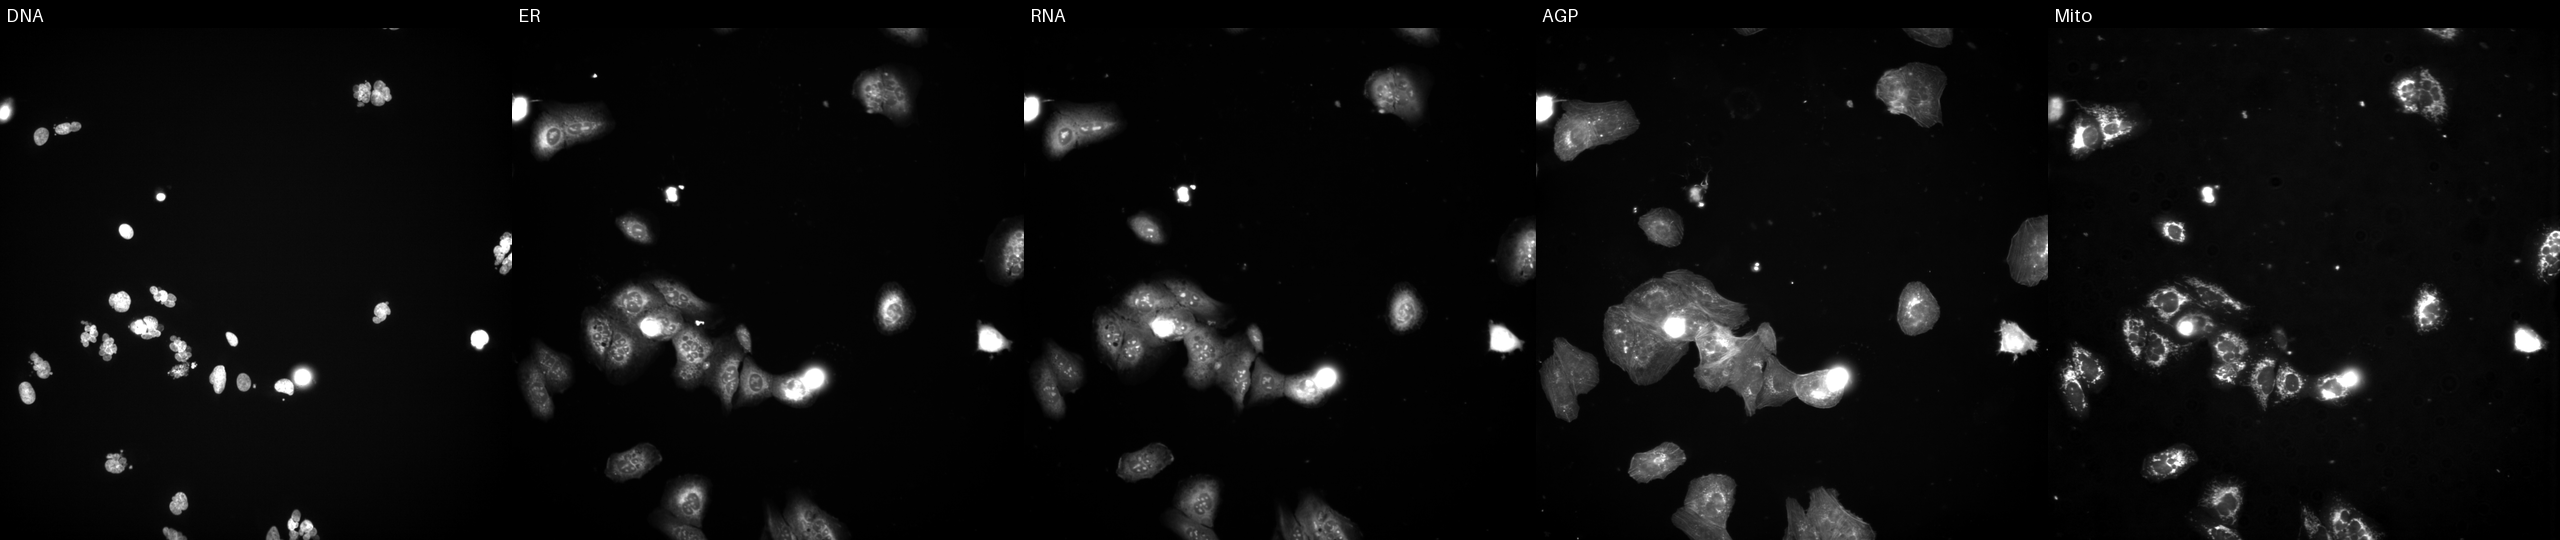
JUMP Cell Painting — COMPOUND plate. U2OS cells treated with a small-molecule compound (InChIKey QSXBNJLMLRJUSI-UHFFFAOYSA-N). Channels (left→right): DNA, ER, RNA, AGP, and Mito. Source 3, plate BR5867b3, well J16.